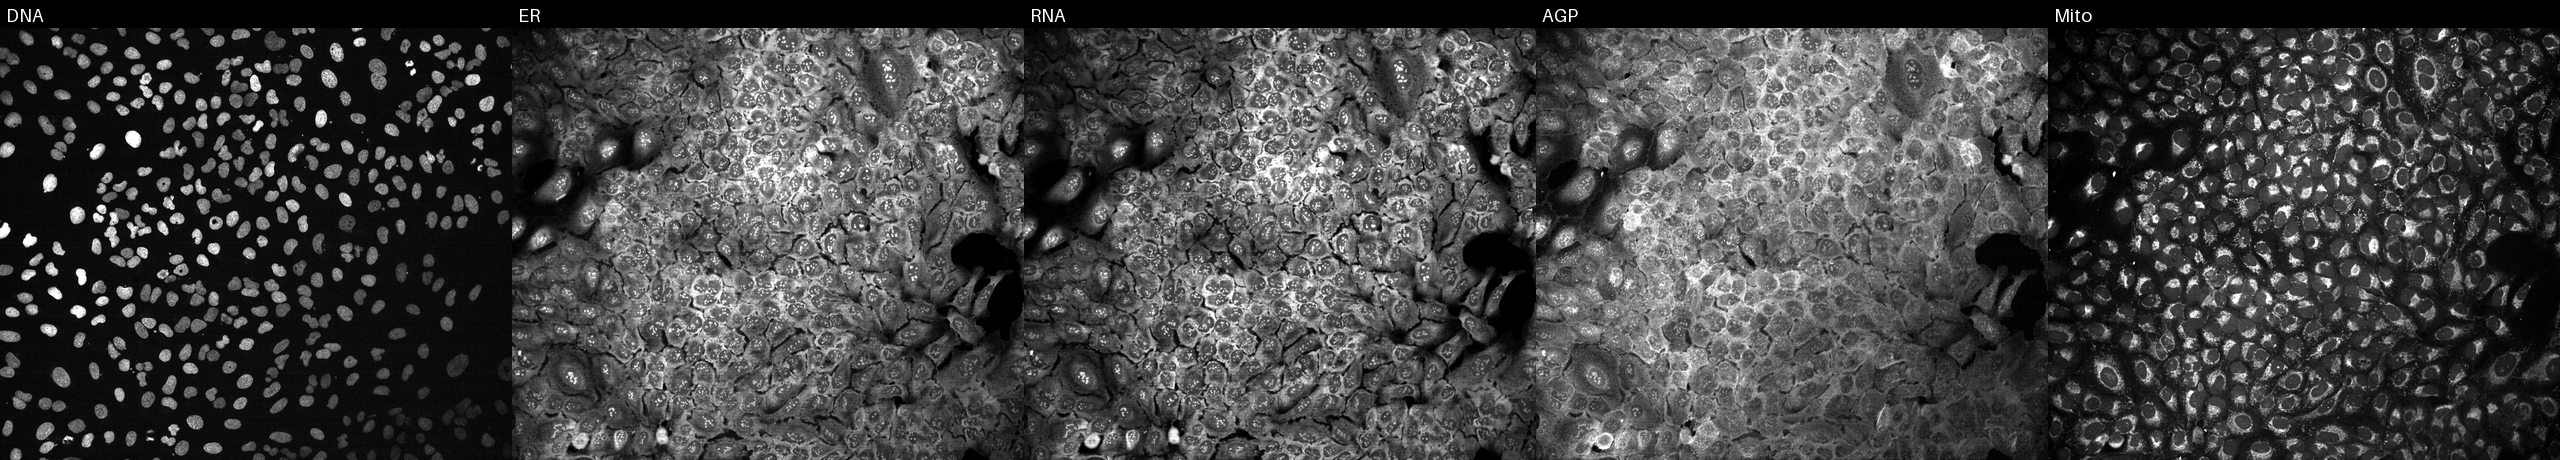
Five-channel Cell Painting image of U2OS cells following CRISPR knockout of ADH1C (JUMP id JCP2022_800257). The five panels, left to right, show Hoechst 33342, concanavalin A, SYTO 14, phalloidin and WGA, MitoTracker.